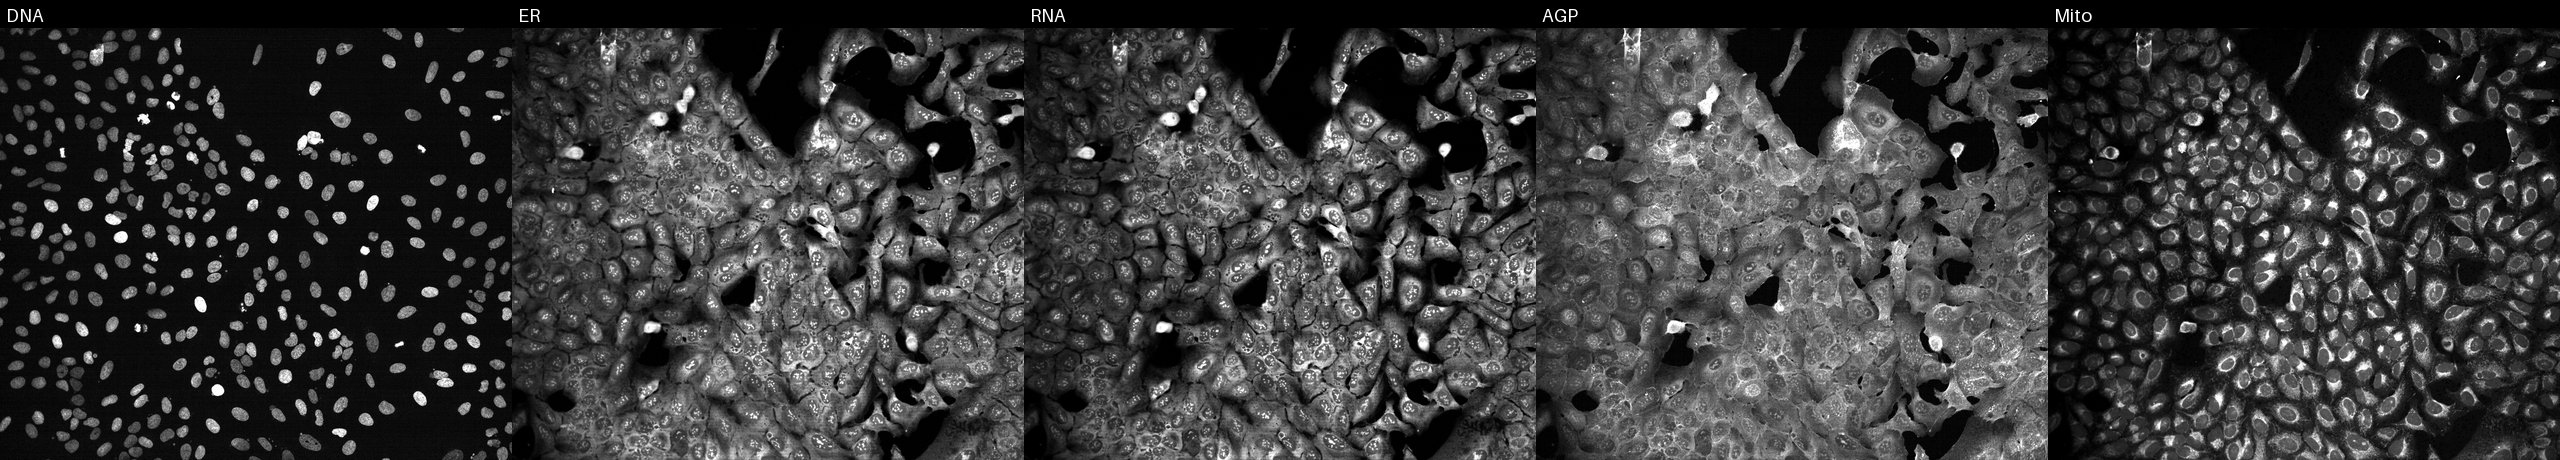
Five-channel Cell Painting image of U2OS cells CRISPR-edited to disrupt ALDH1A1. Panels show, left to right, DNA (nuclei); ER (endoplasmic reticulum); RNA (nucleoli and cytoplasmic RNA); AGP (actin cytoskeleton, Golgi, and plasma membrane); Mito (mitochondria). Source 13, plate CP-CC9-R3-02, well D22.